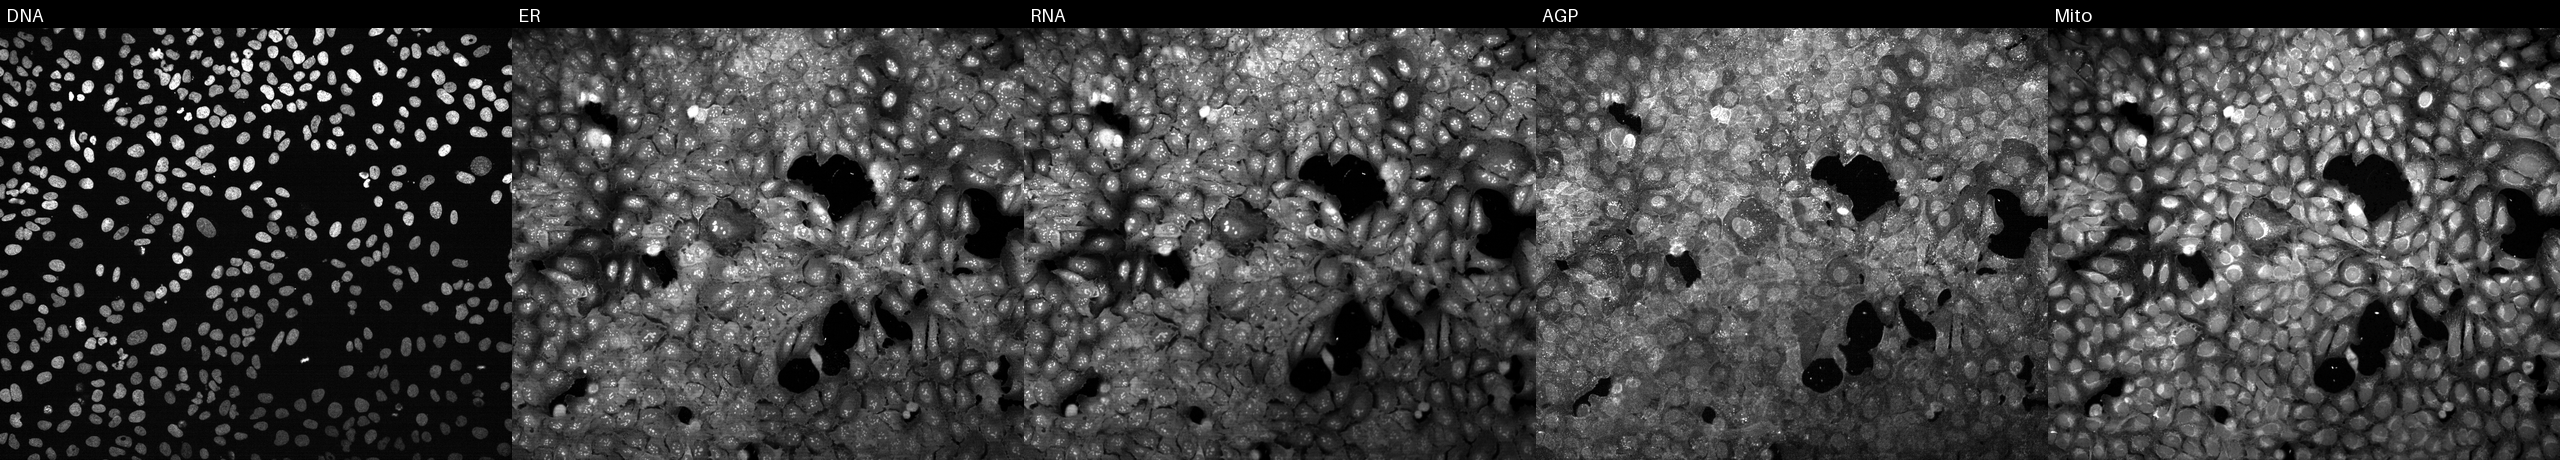
Five-channel Cell Painting image of U2OS cells CRISPR-edited to disrupt RAB9A. Panels show, left to right, DNA, ER, RNA, AGP, and Mito. Source 13, plate CP-CC9-R1-01, well O19.